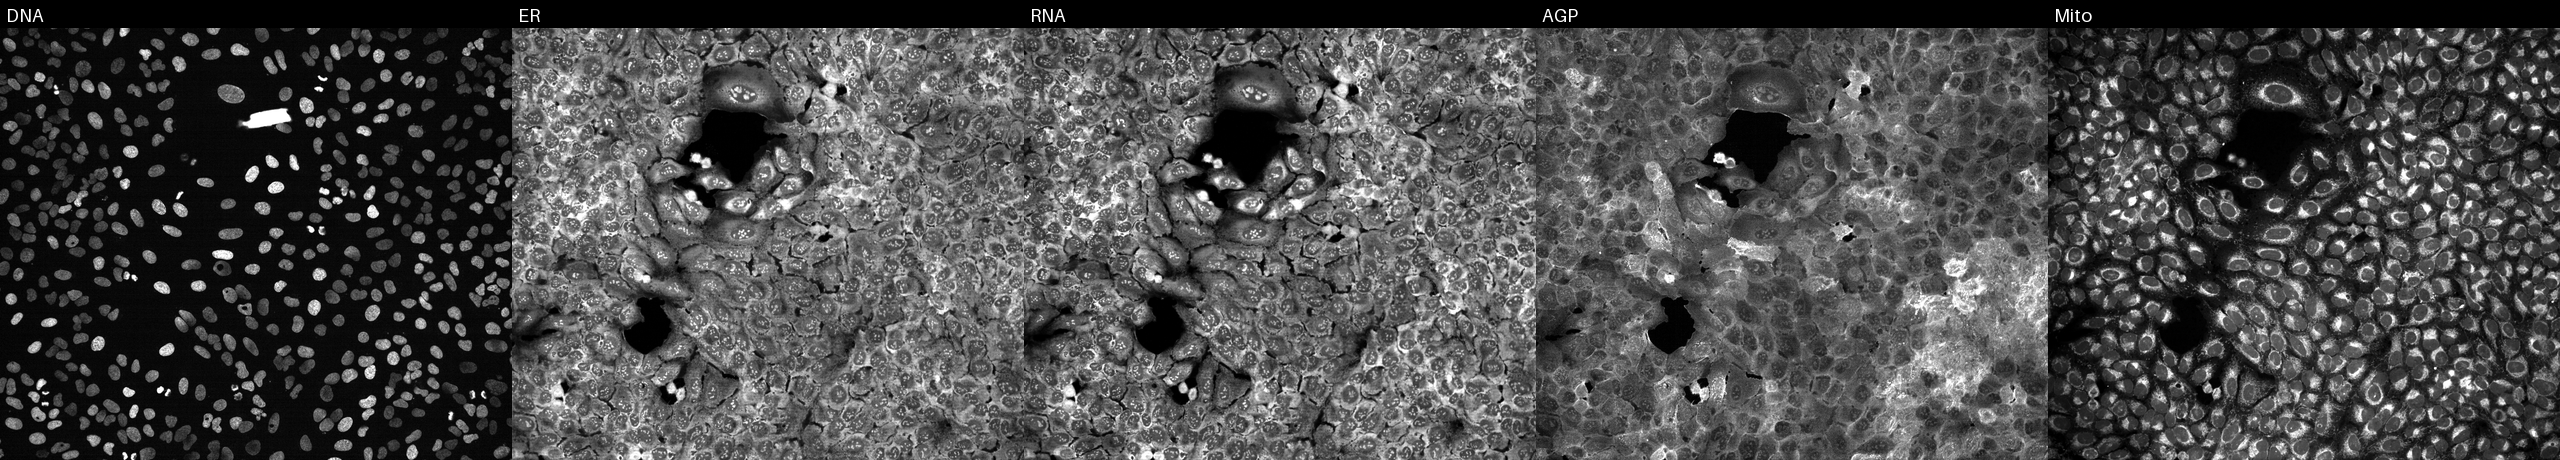
Panels show, left to right, Hoechst 33342, concanavalin A, SYTO 14, phalloidin and WGA, MitoTracker. U2OS osteosarcoma cells with HACL1 knocked out by CRISPR. Cell Painting assay, JUMP-CP dataset. Source 13, plate CP-CC9-R2-01, well C20.